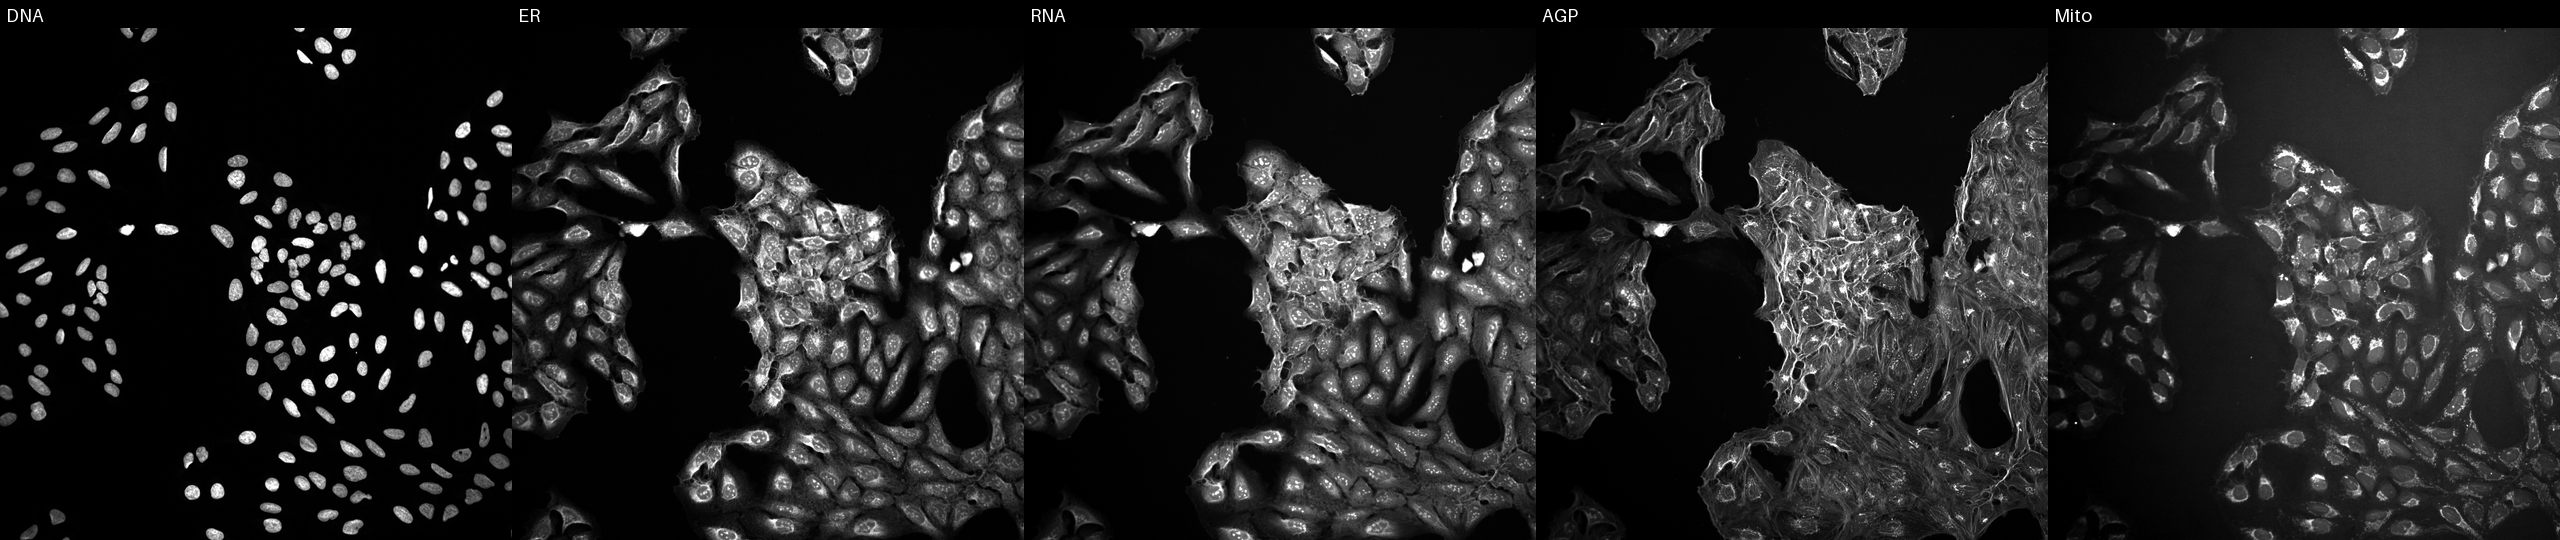
This image strip shows the five Cell Painting channels for a single field of U2OS cells exposed to a small-molecule compound (InChIKey PMKKWESDLDSZHK-UHFFFAOYSA-N) (JUMP id JCP2022_069571). Channels (left→right): DNA (nuclei); ER (endoplasmic reticulum); RNA (nucleoli and cytoplasmic RNA); AGP (actin cytoskeleton, Golgi, and plasma membrane); Mito (mitochondria).